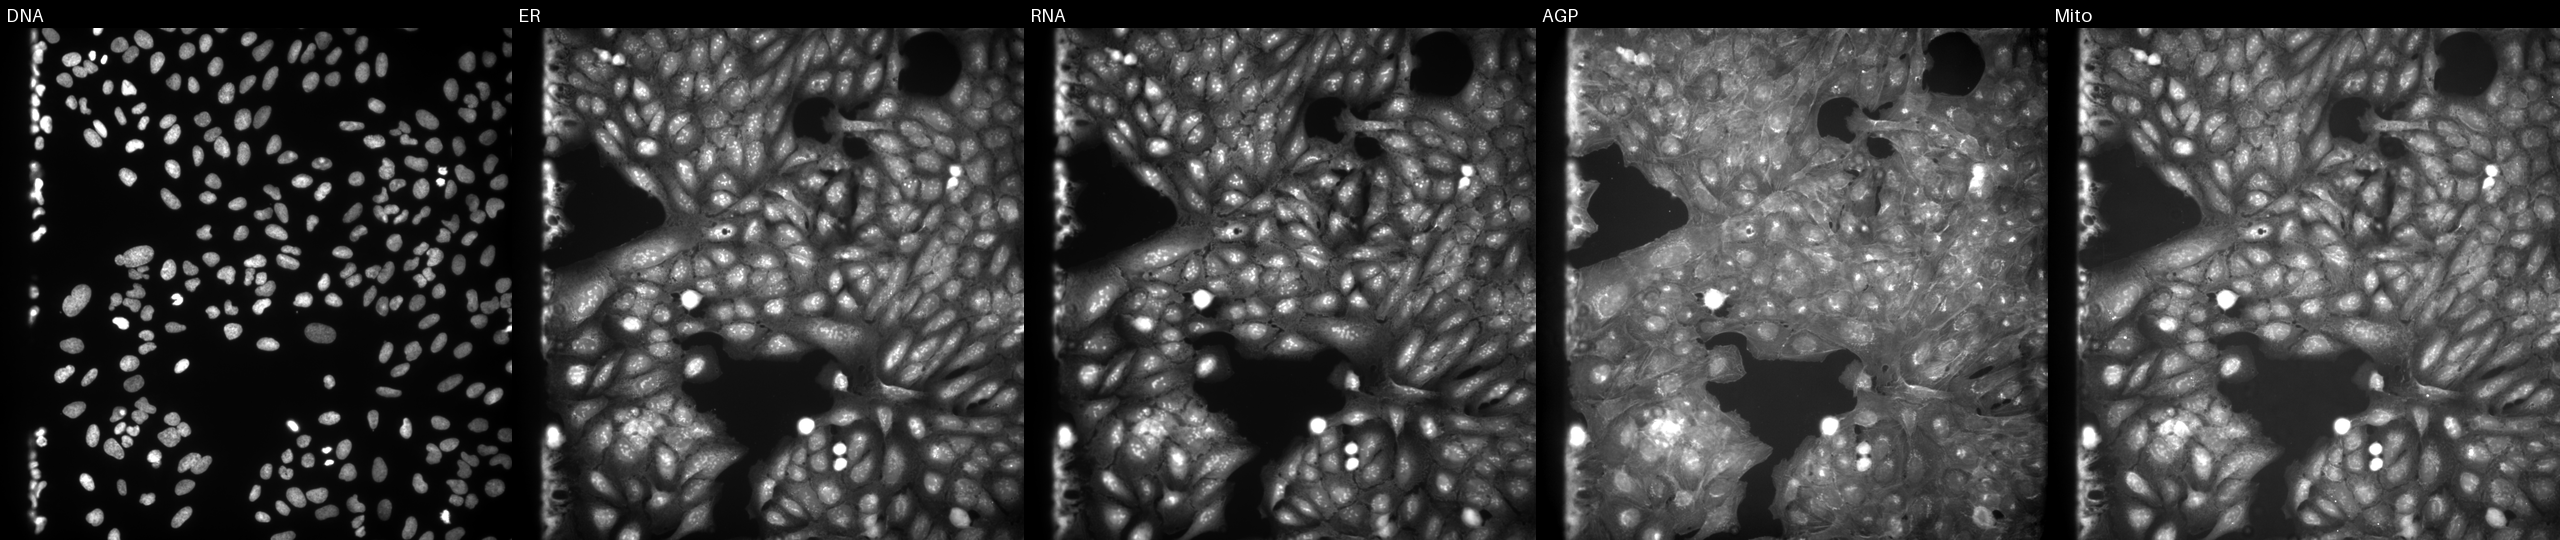
From left to right: DNA (nuclei); ER (endoplasmic reticulum); RNA (nucleoli and cytoplasmic RNA); AGP (actin cytoskeleton, Golgi, and plasma membrane); Mito (mitochondria). U2OS osteosarcoma cells perturbed with a small-molecule compound (InChIKey OKBVBDMZJLEBGM-UHFFFAOYSA-N). Cell Painting assay, JUMP-CP dataset. Source 9, plate GR00003382, well C12.